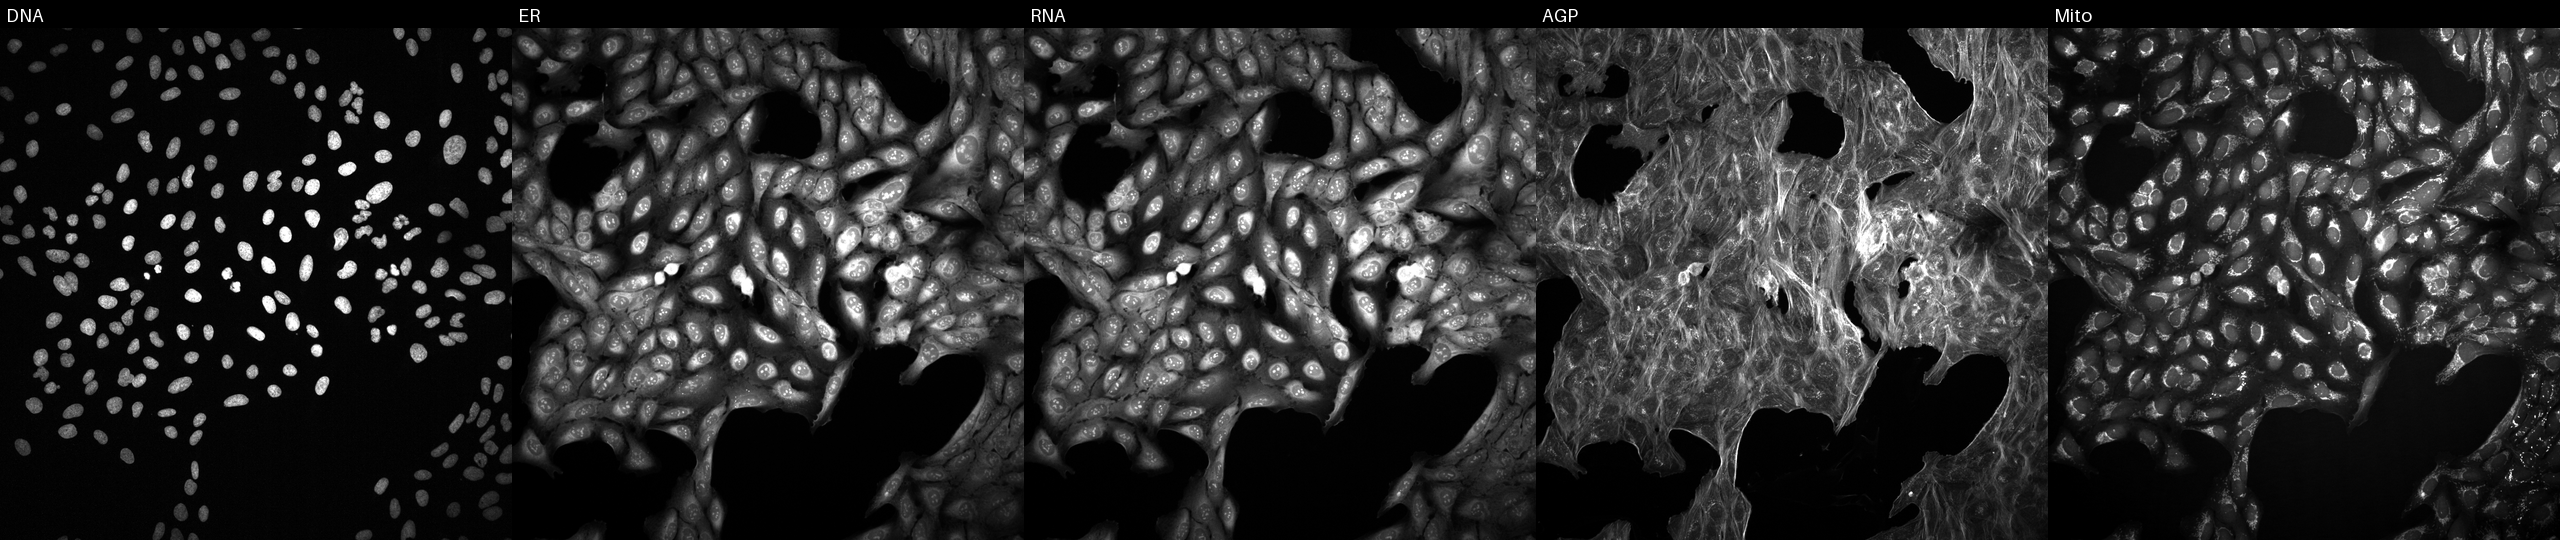
JUMP Cell Painting — TARGET2 plate. U2OS cells treated with a small-molecule compound (InChIKey SZBGQDXLNMELTB-UHFFFAOYSA-N) (JUMP id JCP2022_086505). Panels show, left to right, DNA, ER, RNA, AGP, and Mito.